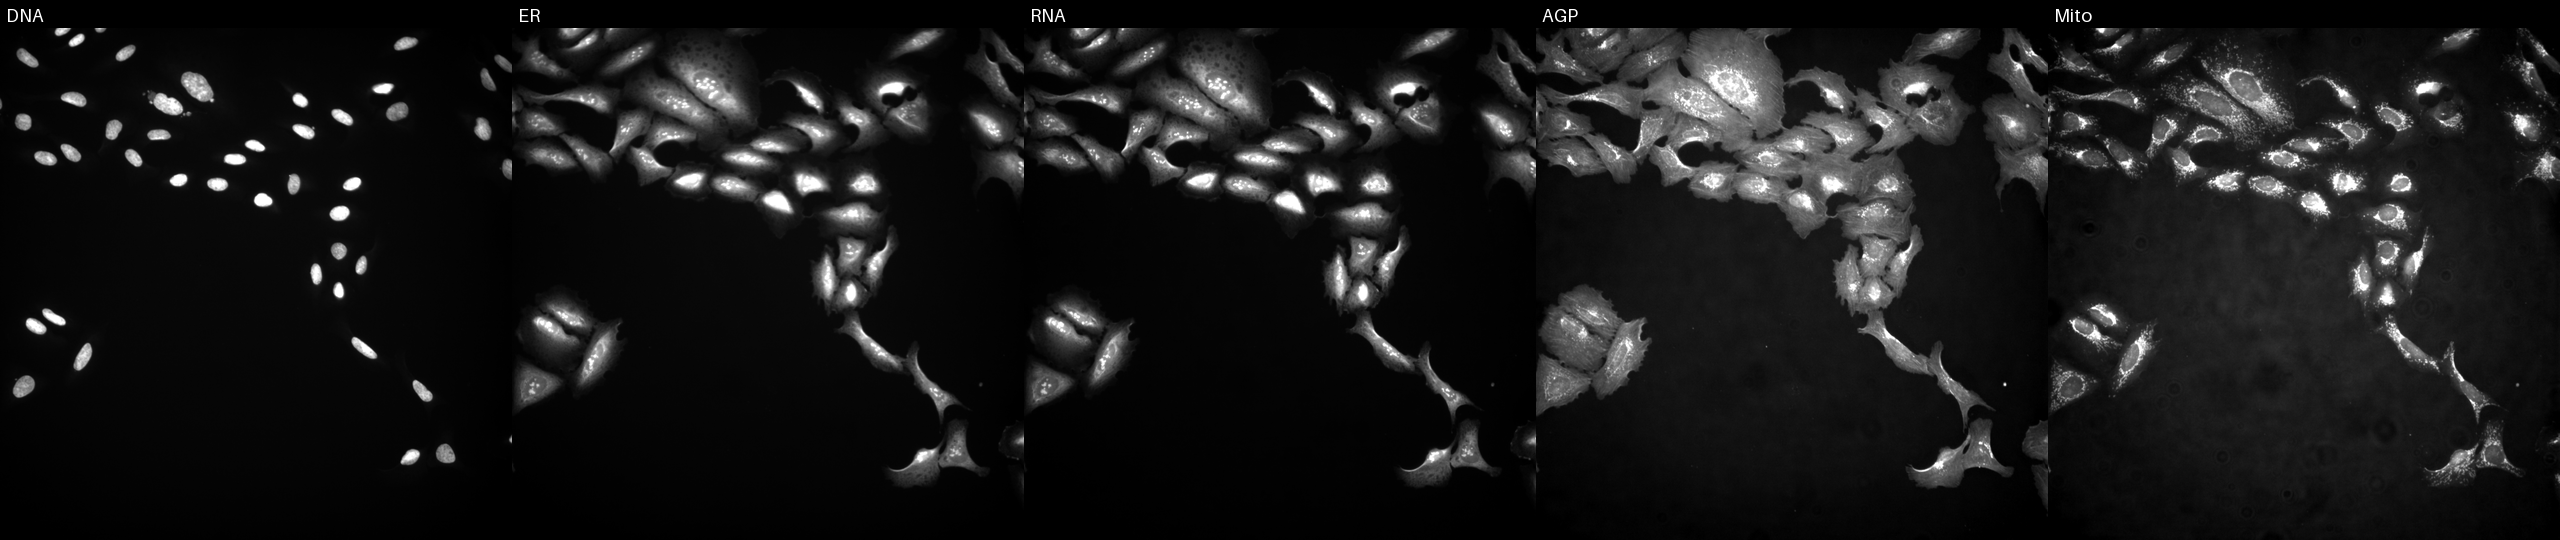
JUMP Cell Painting — ORF plate. U2OS cells overexpressing CBX6 via ORF transduction. Panels show, left to right, Hoechst 33342, concanavalin A, SYTO 14, phalloidin and WGA, MitoTracker.